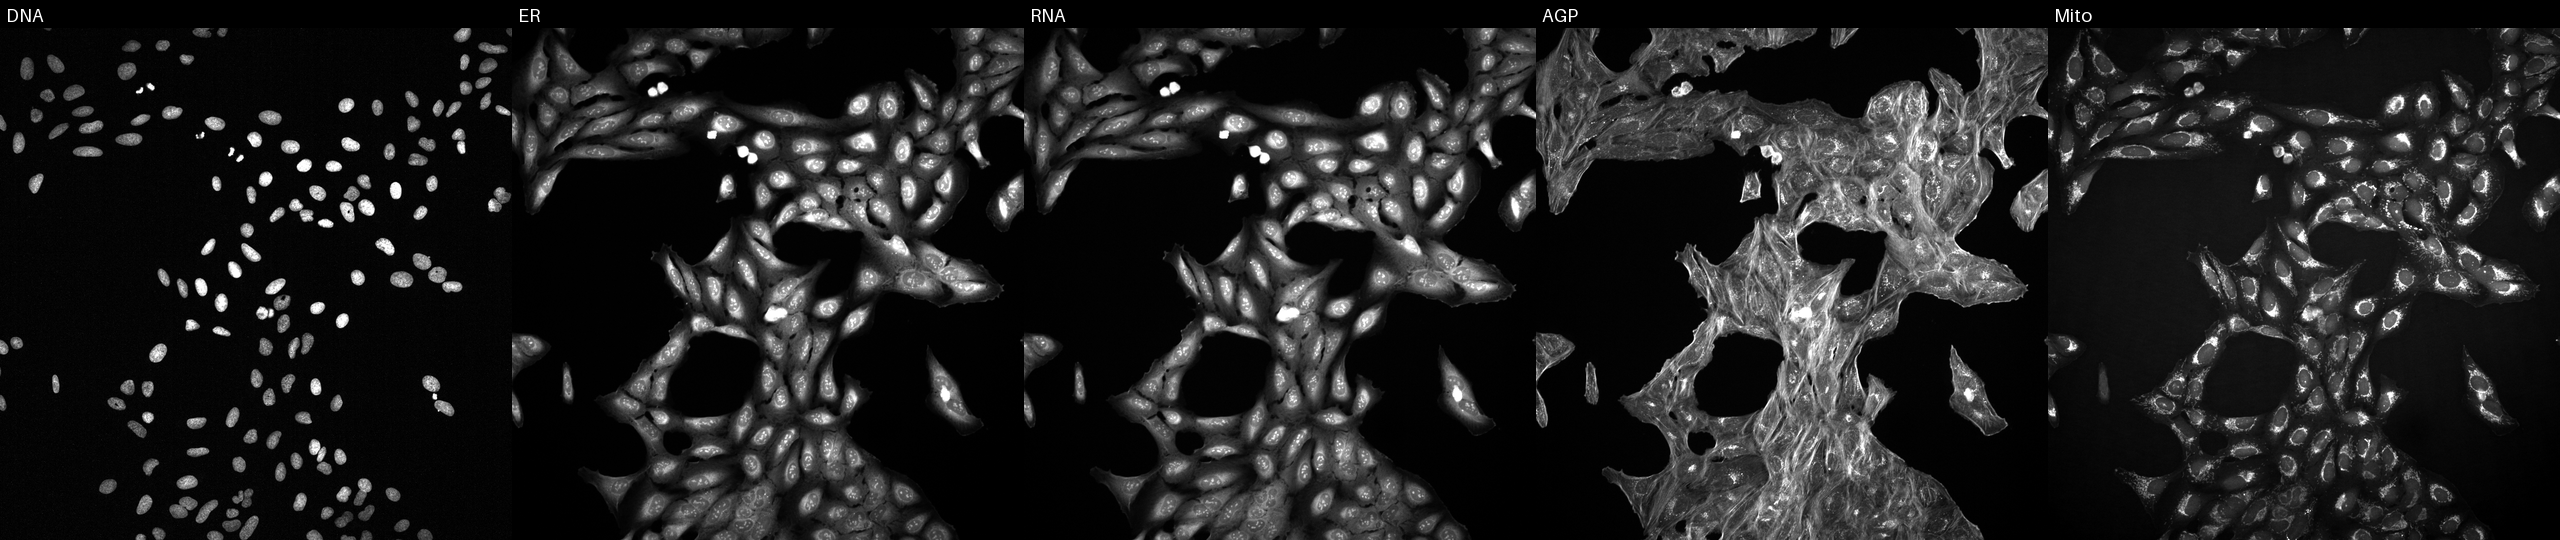
The five panels, left to right, show DNA, ER, RNA, AGP, and Mito. U2OS osteosarcoma cells exposed to a small-molecule compound (InChIKey IQPHSKRPFUWFIT-UHFFFAOYSA-N) (JUMP id JCP2022_036774). Cell Painting assay, JUMP-CP dataset.